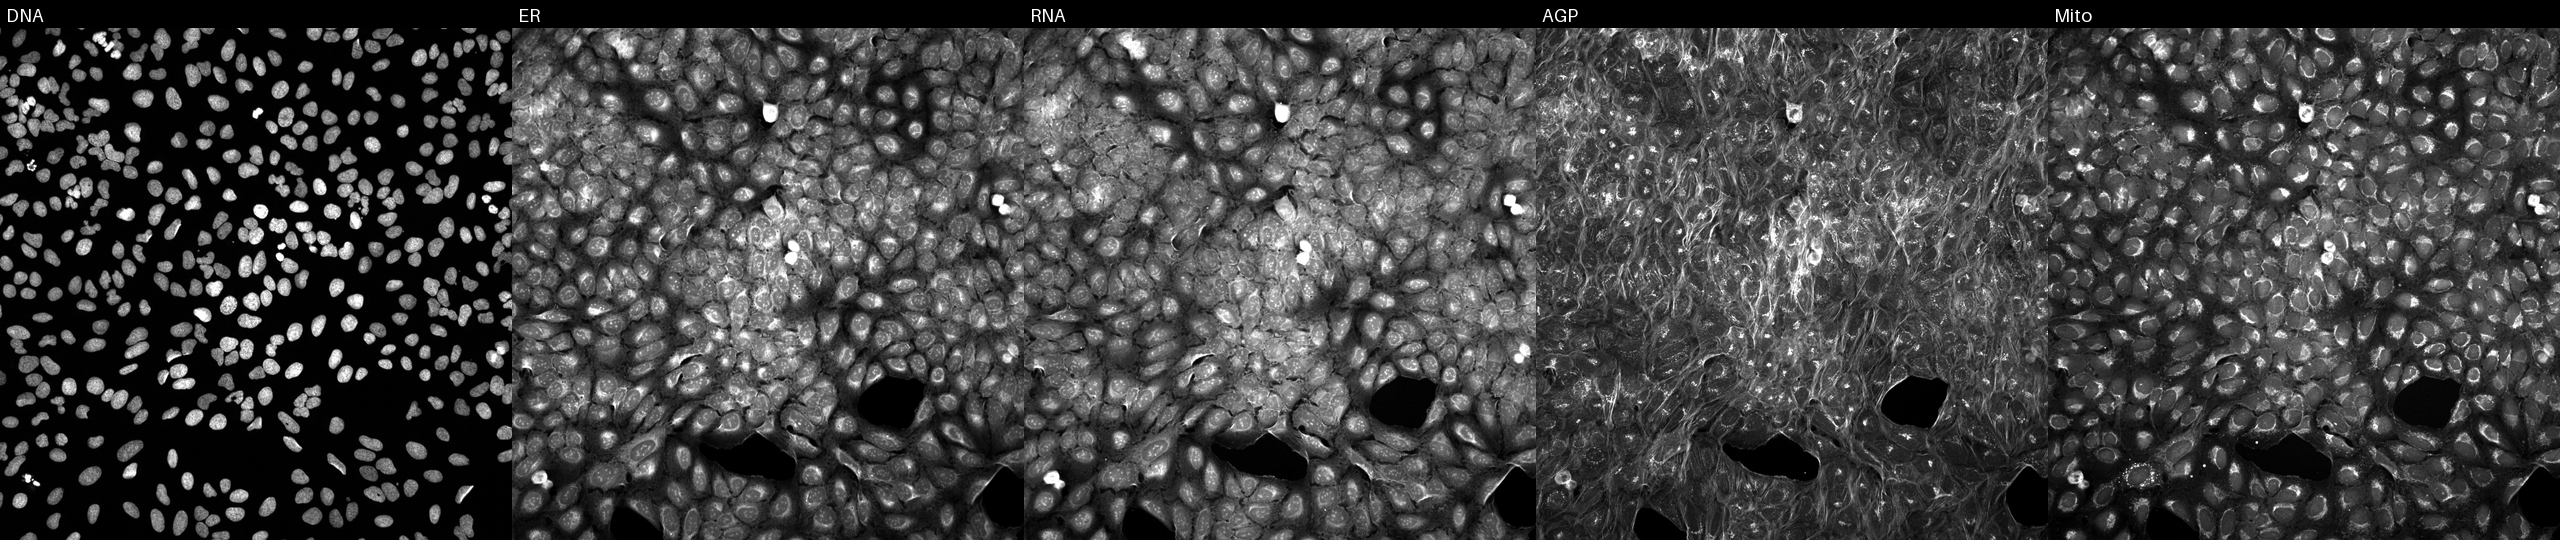
This image strip shows the five Cell Painting channels for a single field of U2OS cells exposed to a small-molecule compound (InChIKey JZFPYUNJRRFVQU-UHFFFAOYSA-N) [SMILES: O=C(O)c1ccc[nH]c1=Nc1cccc(C(F)(F)F)c1] (JUMP id JCP2022_043099). Channels (left→right): Hoechst 33342, concanavalin A, SYTO 14, phalloidin and WGA, MitoTracker.